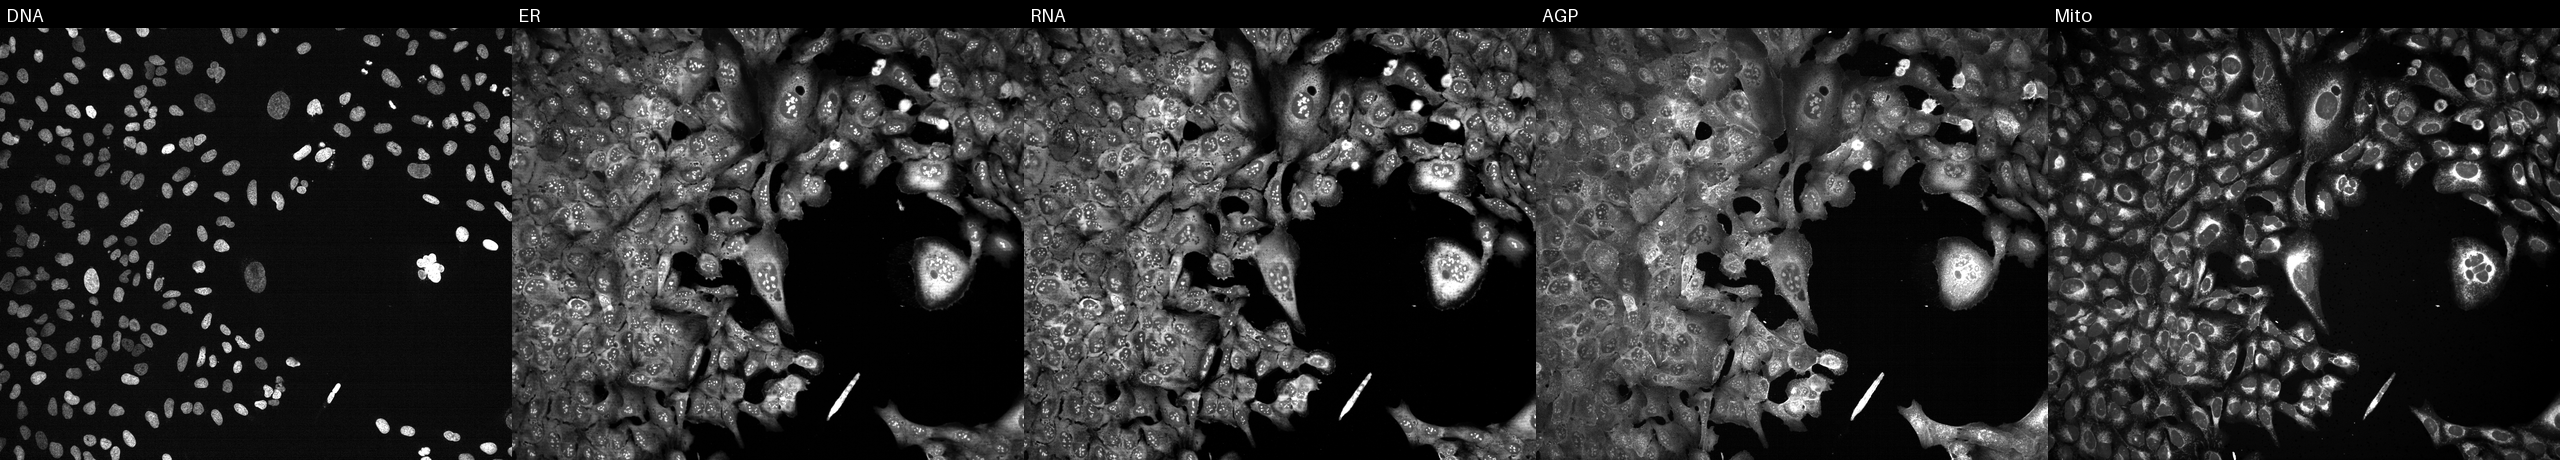
JUMP Cell Painting — CRISPR plate. U2OS cells with EXOSC9 knocked out by CRISPR. From left to right: DNA (nuclei); ER (endoplasmic reticulum); RNA (nucleoli and cytoplasmic RNA); AGP (actin cytoskeleton, Golgi, and plasma membrane); Mito (mitochondria). Source 13, plate CP-CC9-R4-03, well B07.